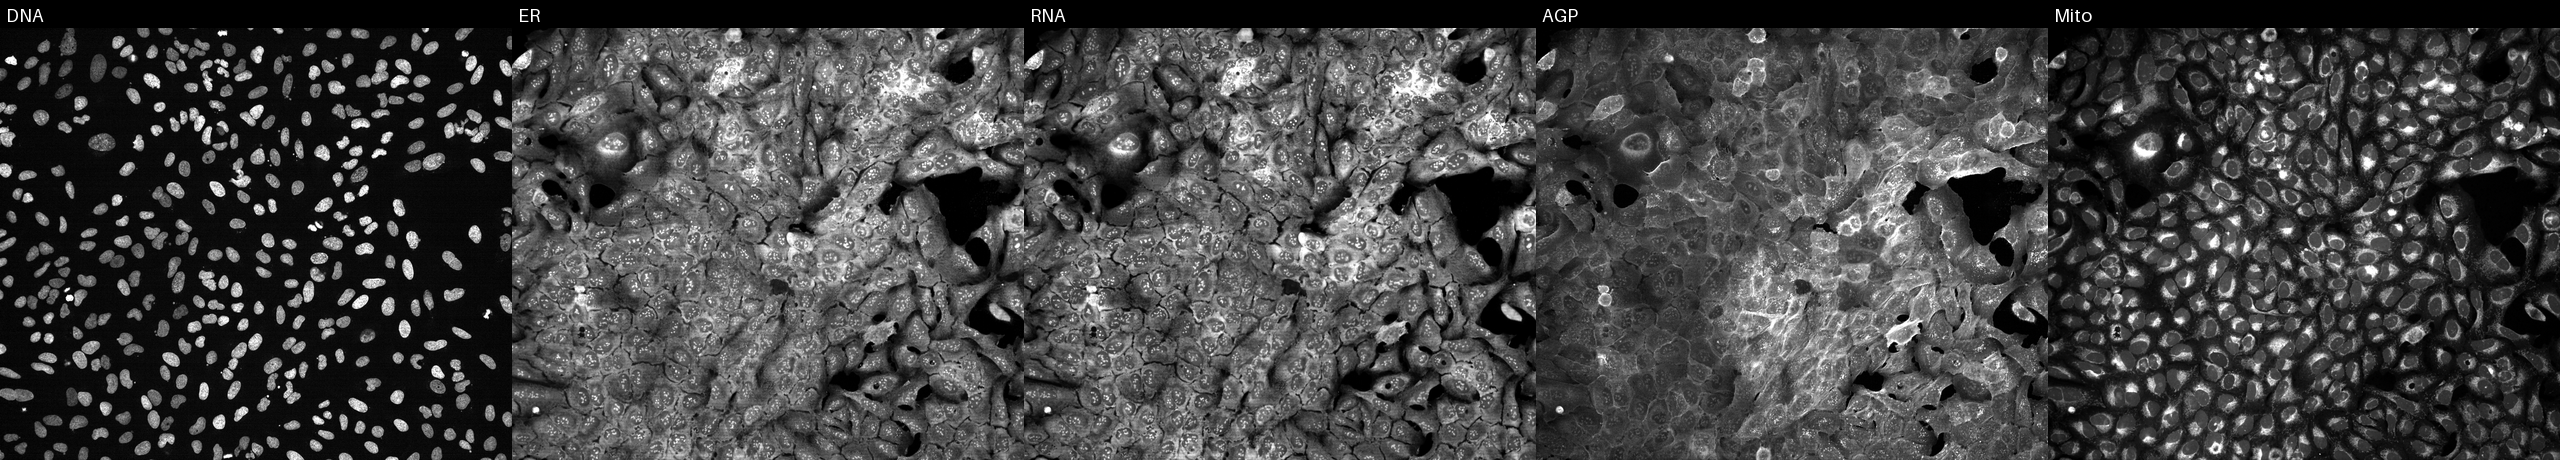
U2OS cells, Cell Painting assay, with AGBL5 knocked out by CRISPR. From left to right: Hoechst 33342, concanavalin A, SYTO 14, phalloidin and WGA, MitoTracker. Each panel is percentile-stretched 16-bit fluorescence.